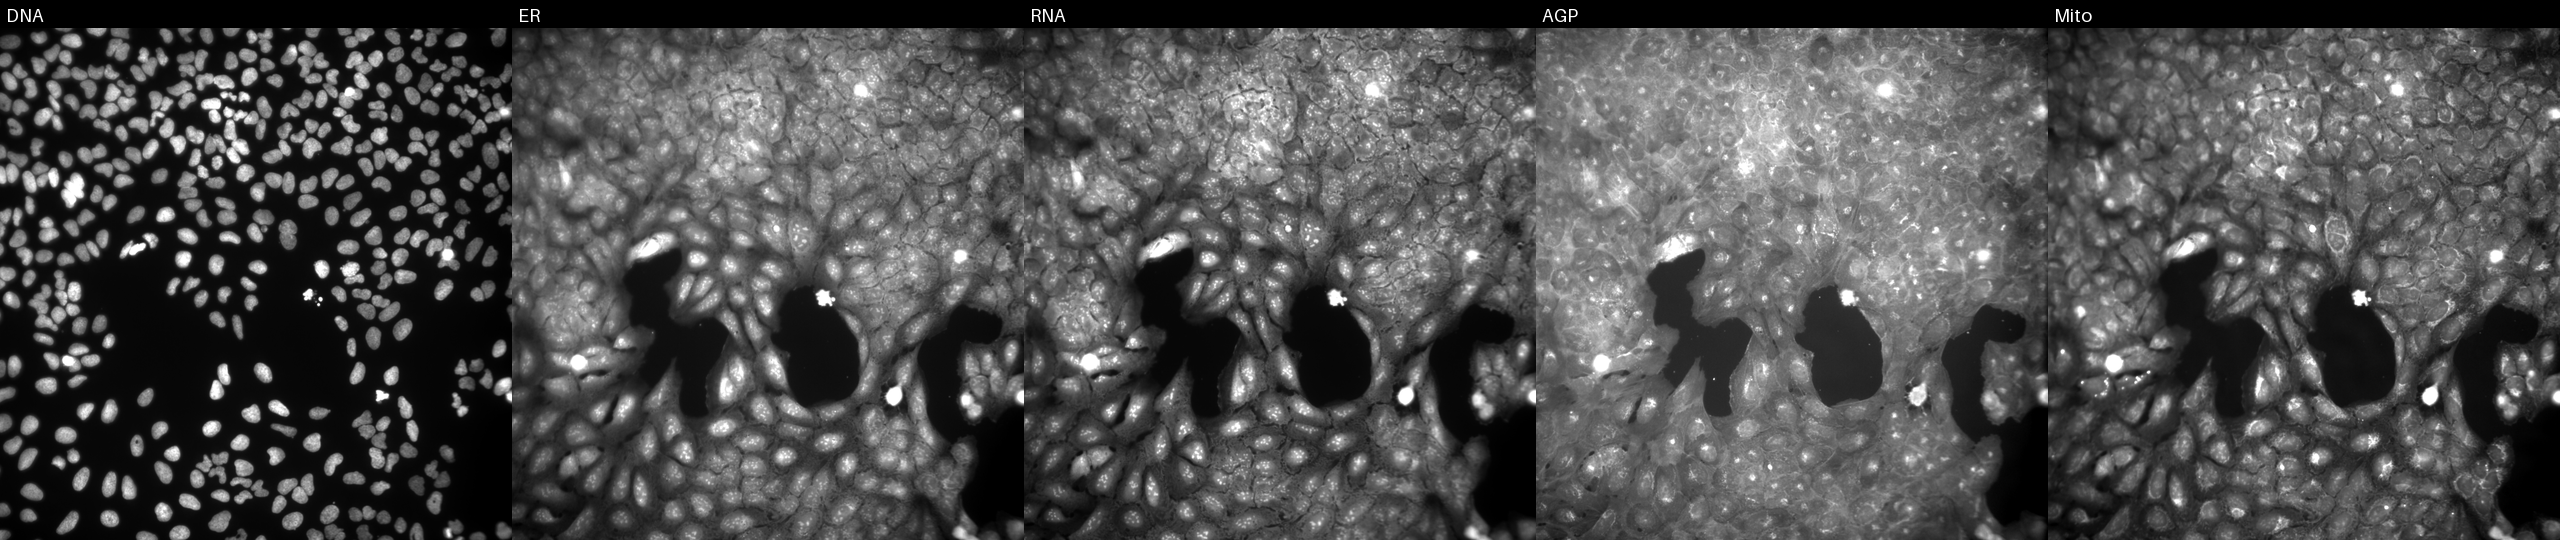
Channels (left→right): DNA (nuclei); ER (endoplasmic reticulum); RNA (nucleoli and cytoplasmic RNA); AGP (actin cytoskeleton, Golgi, and plasma membrane); Mito (mitochondria). U2OS osteosarcoma cells perturbed with a small-molecule compound (InChIKey CBHGHNQKXANTGW-UHFFFAOYSA-N) (JUMP id JCP2022_010016). Cell Painting assay, JUMP-CP dataset.